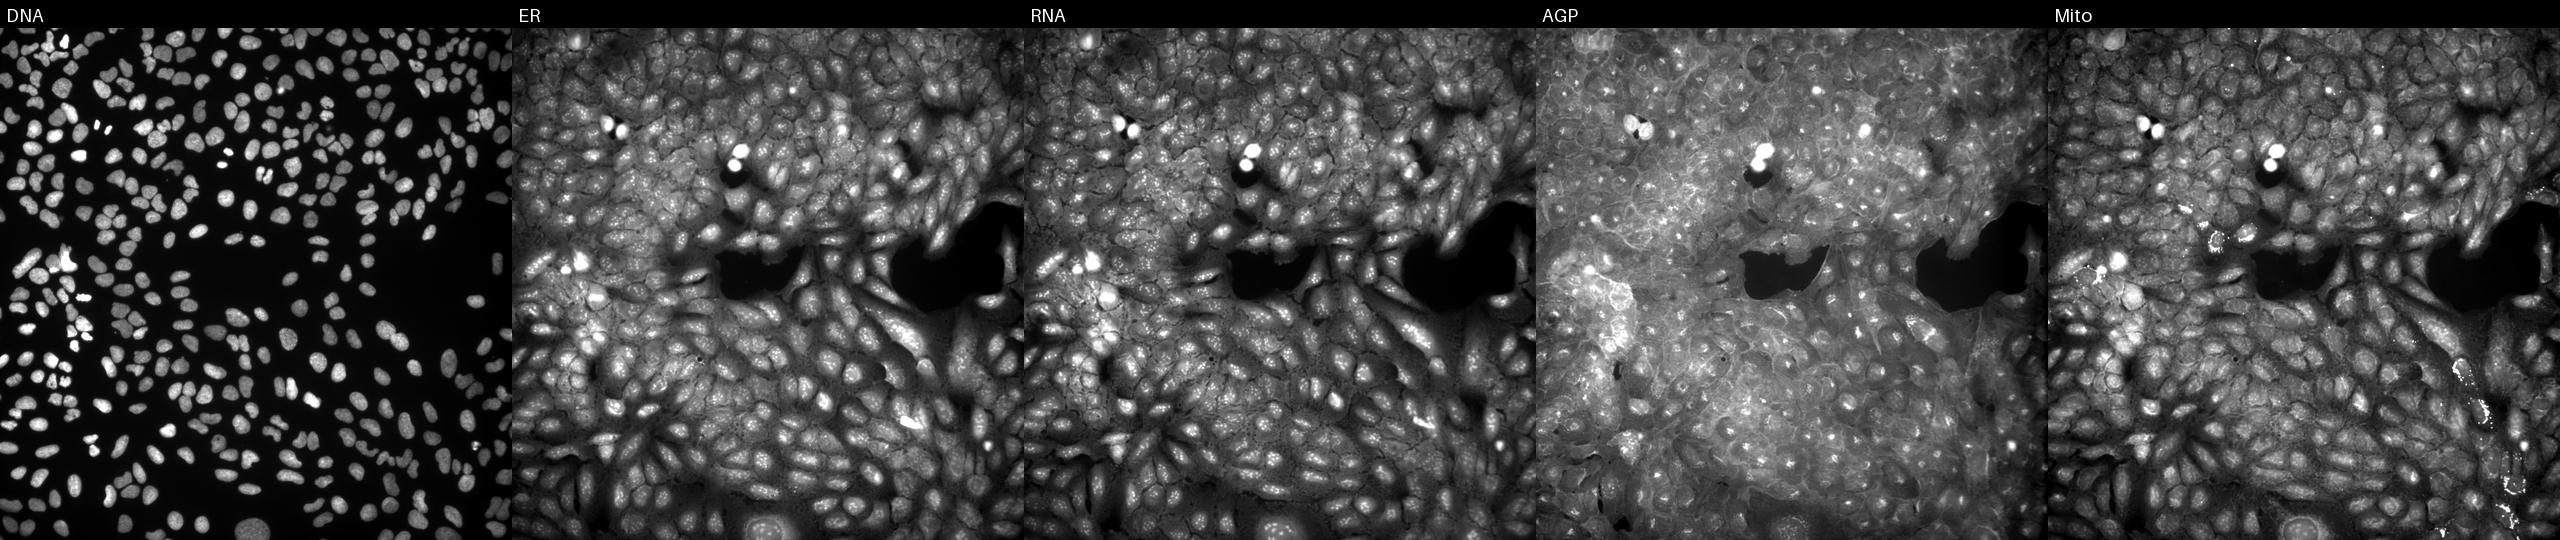
JUMP Cell Painting — COMPOUND plate. U2OS cells treated with a small-molecule compound (InChIKey UTKWGIMCGGXPMY-UHFFFAOYSA-N) [SMILES: CCOC(=O)CSc1nc2ccc(N)cc2s1] (JUMP id JCP2022_091440). From left to right: DNA, ER, RNA, AGP, and Mito.